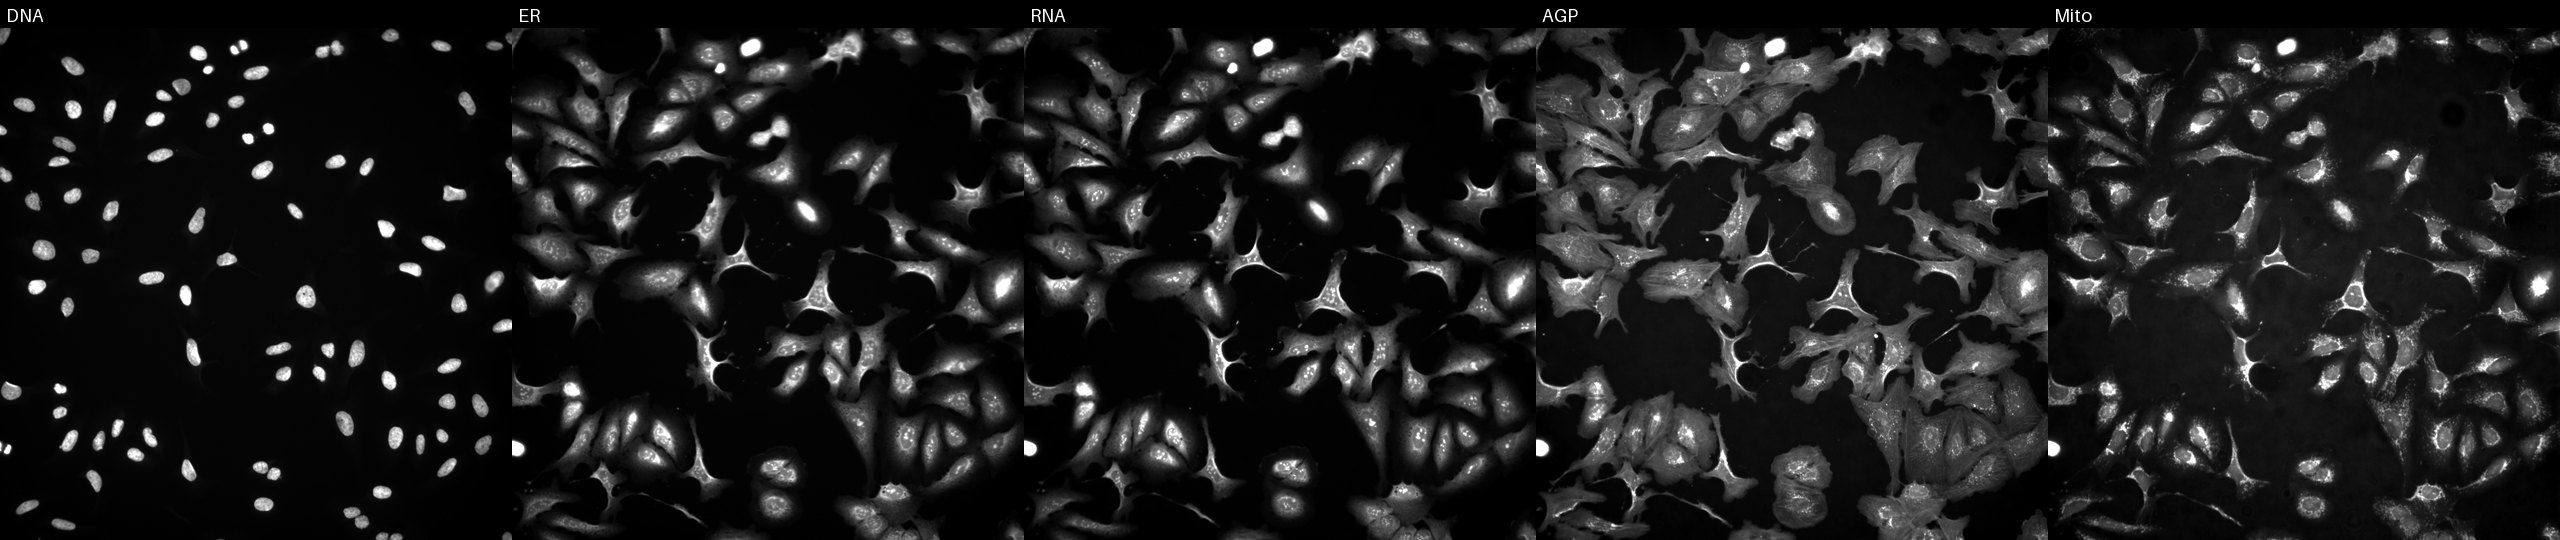
High-content fluorescence microscopy (Cell Painting). Cell line: U2OS. Perturbation: with EPHA6 overexpressed (ORF) (JUMP id JCP2022_914308). The five panels, left to right, show DNA (nuclei); ER (endoplasmic reticulum); RNA (nucleoli and cytoplasmic RNA); AGP (actin cytoskeleton, Golgi, and plasma membrane); Mito (mitochondria).